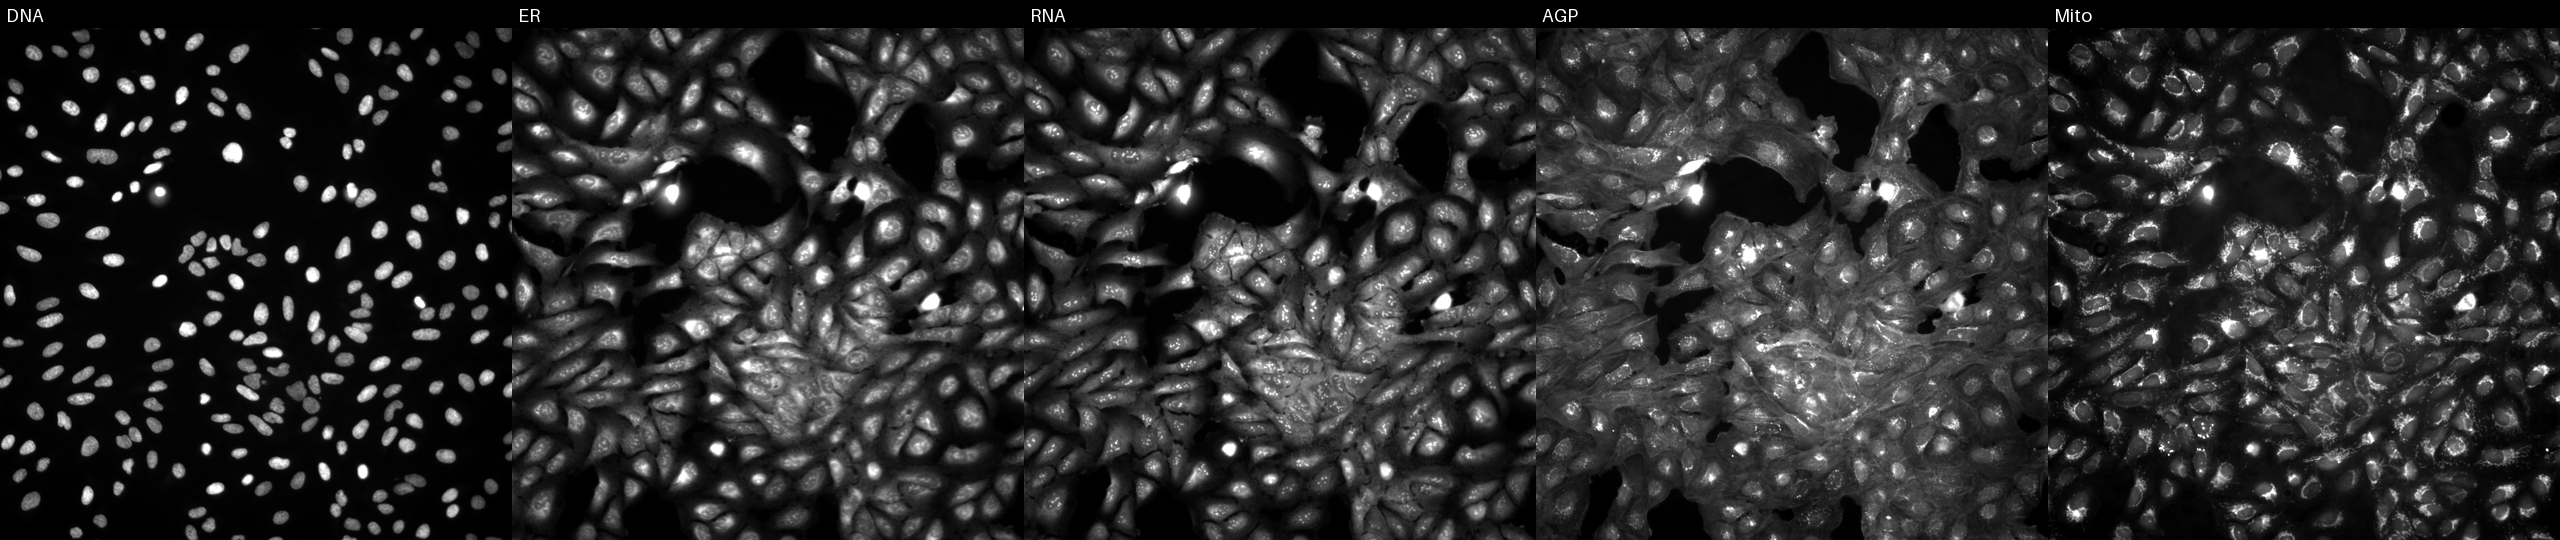
Five-channel Cell Painting image of U2OS cells in an empty control well (no perturbation) (JUMP id JCP2022_999999). From left to right: Hoechst 33342, concanavalin A, SYTO 14, phalloidin and WGA, MitoTracker.